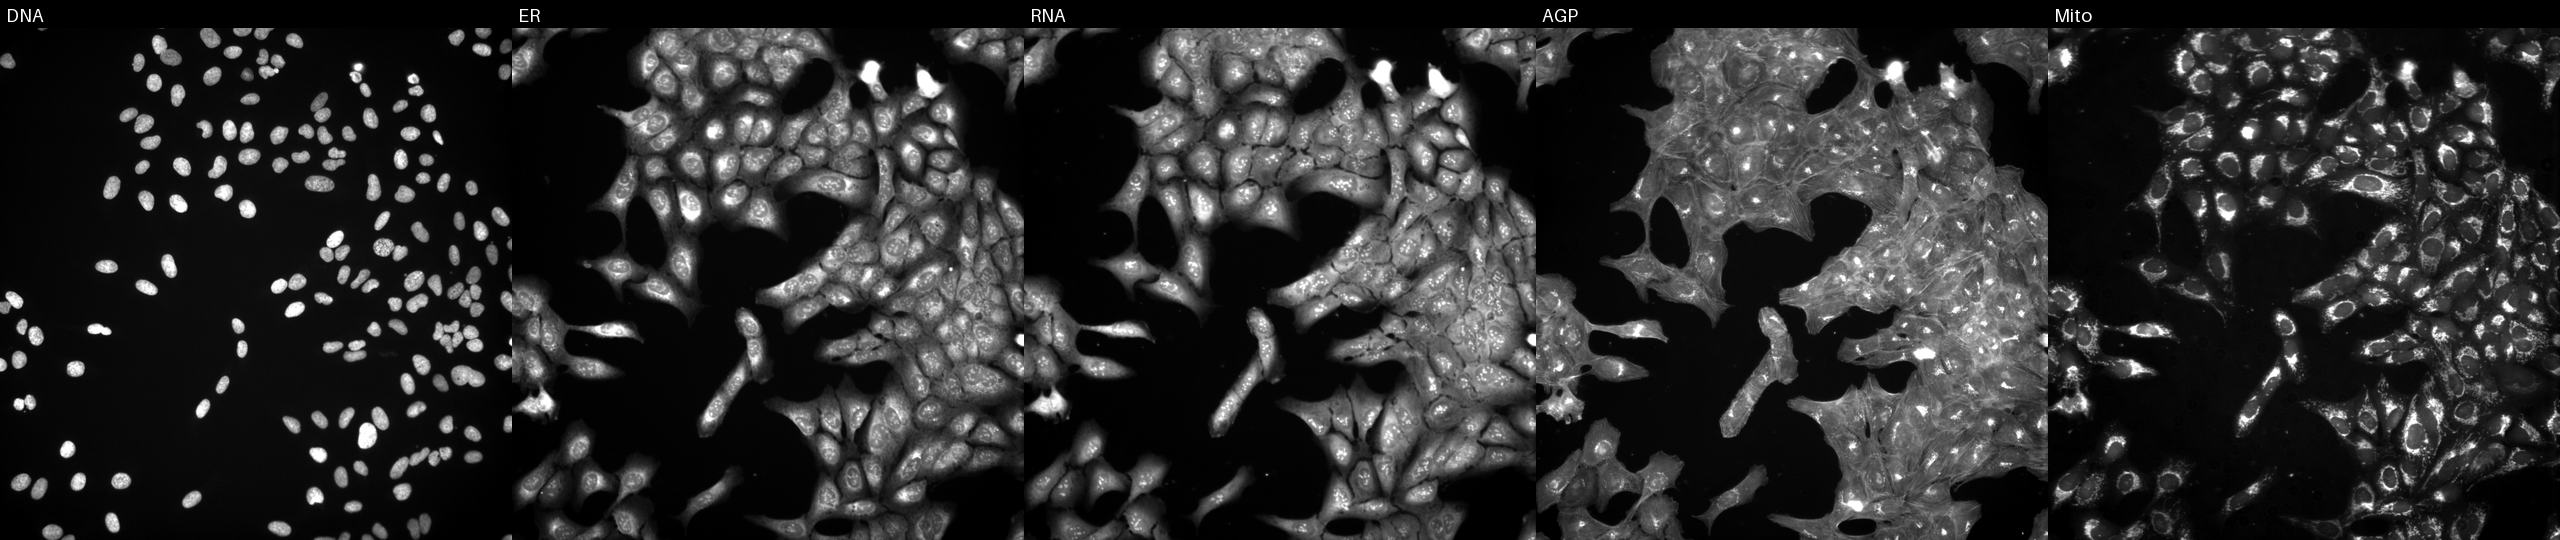
U2OS cells, Cell Painting assay, perturbed with a small-molecule compound (JUMP id JCP2022_060359). Panels show, left to right, DNA (nuclei); ER (endoplasmic reticulum); RNA (nucleoli and cytoplasmic RNA); AGP (actin cytoskeleton, Golgi, and plasma membrane); Mito (mitochondria). Each panel is percentile-stretched 16-bit fluorescence.